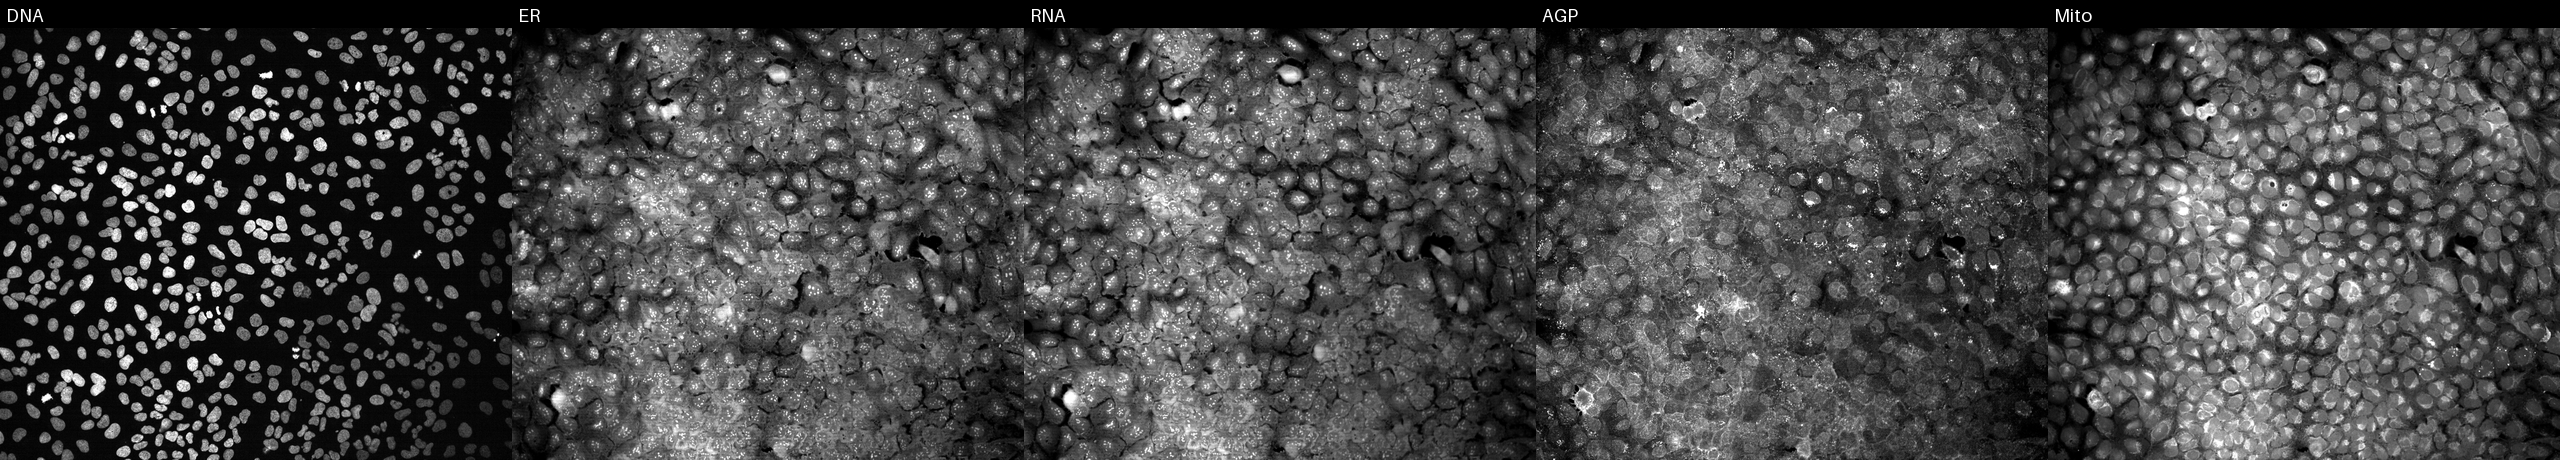
JUMP Cell Painting — CRISPR plate. U2OS cells following CRISPR knockout of PDIA4 (JUMP id JCP2022_805017). Panels show, left to right, DNA, ER, RNA, AGP, and Mito.